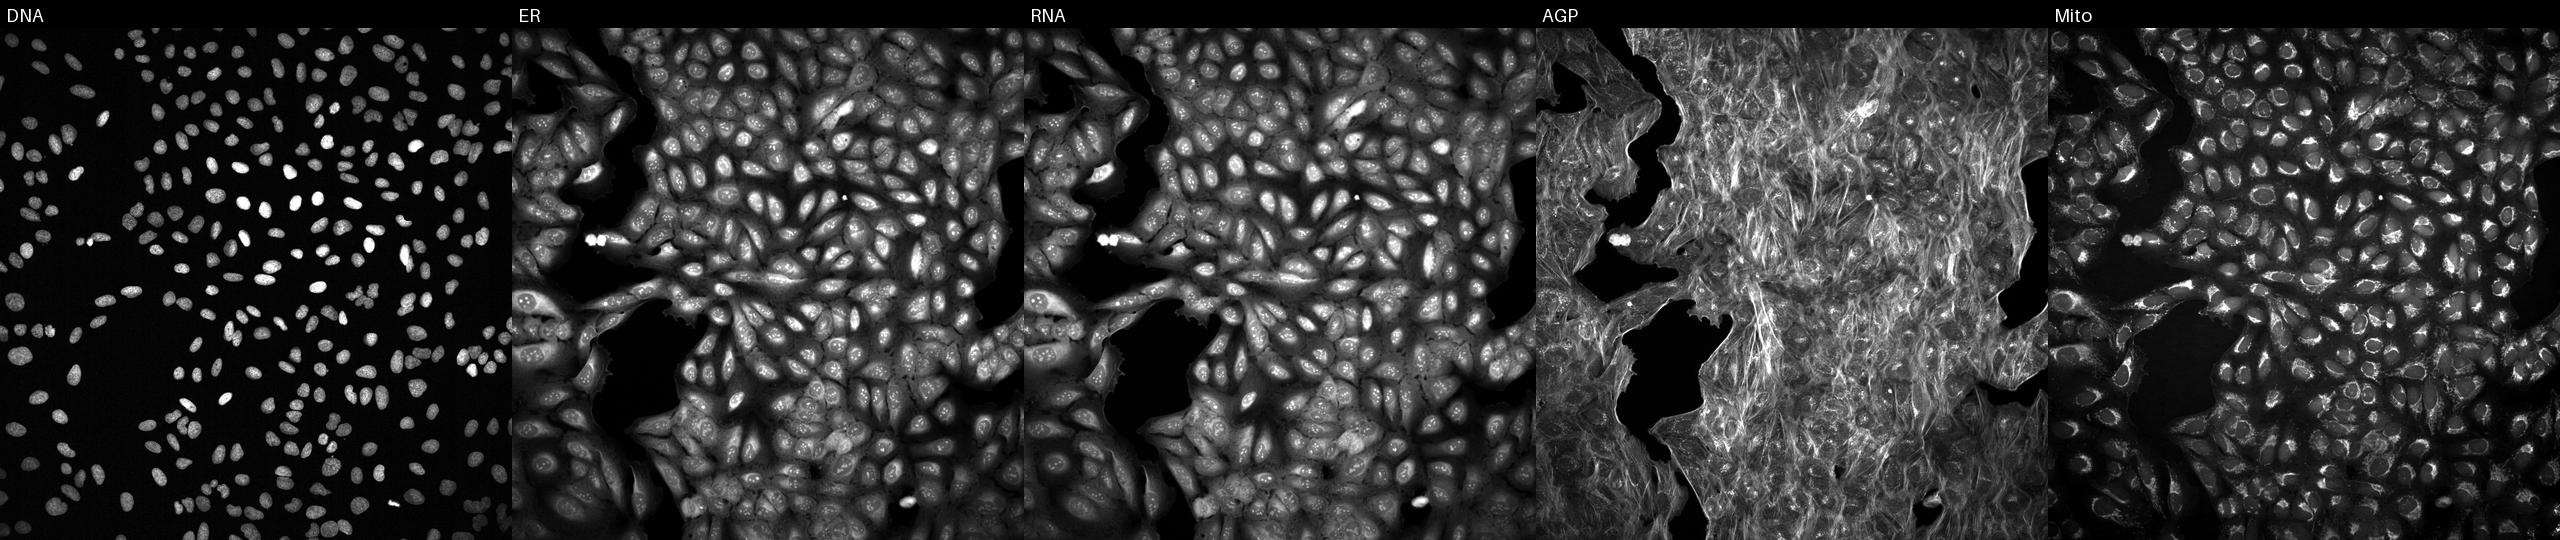
High-content fluorescence microscopy (Cell Painting). Cell line: U2OS. Perturbation: with an unidentified perturbation (not annotated in JUMP metadata). Panels show, left to right, DNA, ER, RNA, AGP, and Mito.